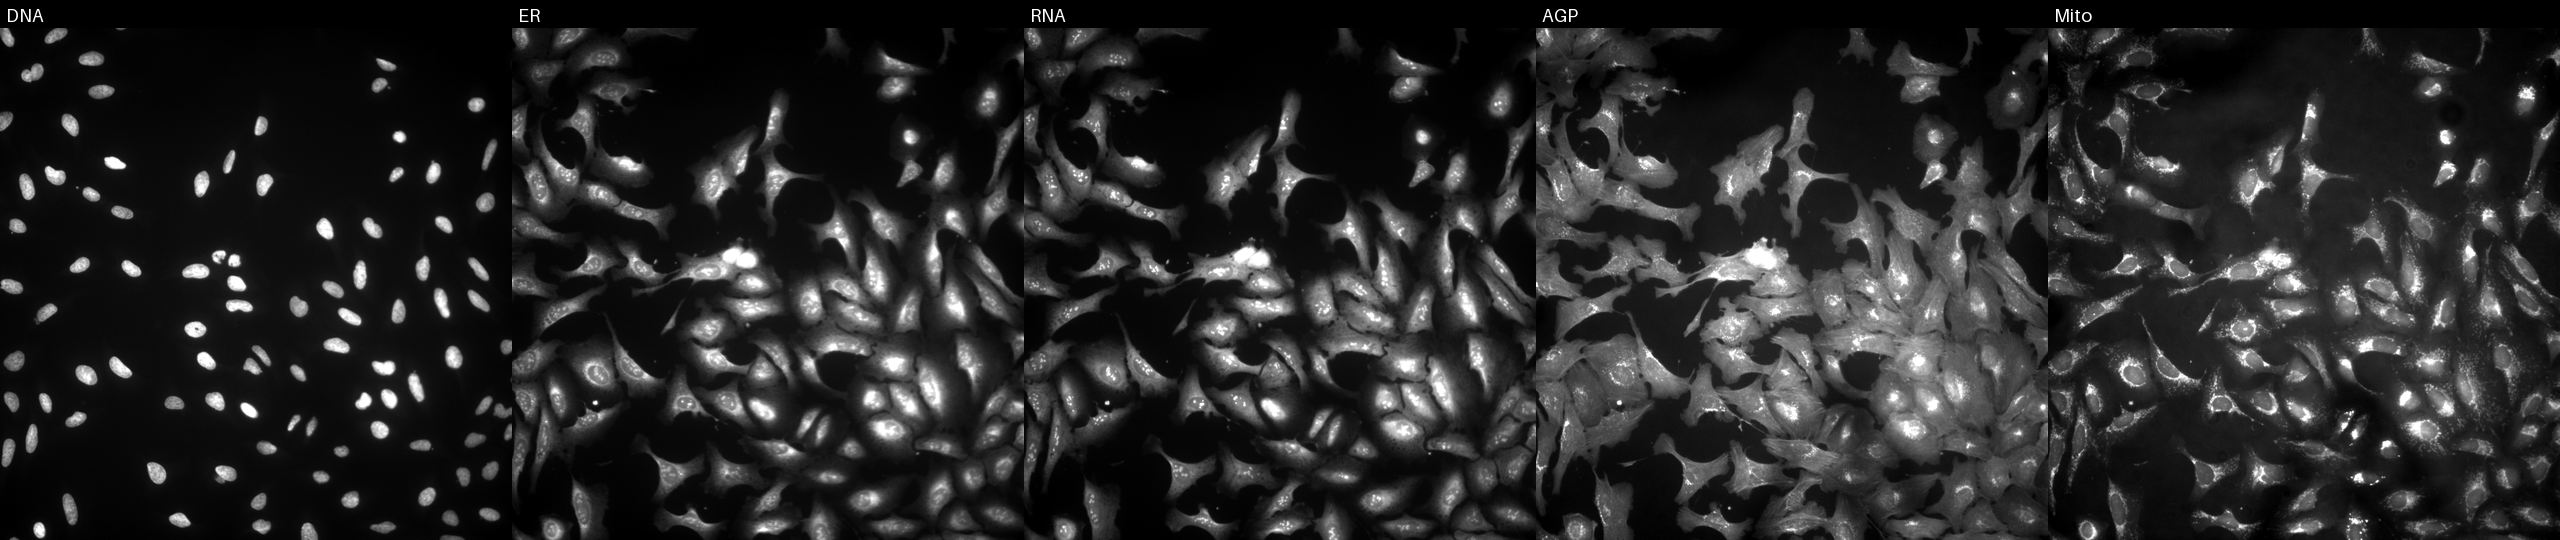
JUMP Cell Painting — ORF plate. U2OS cells overexpressing ZFAND4 via ORF transduction. From left to right: Hoechst 33342, concanavalin A, SYTO 14, phalloidin and WGA, MitoTracker. Source 4, plate BR00123506, well L17.